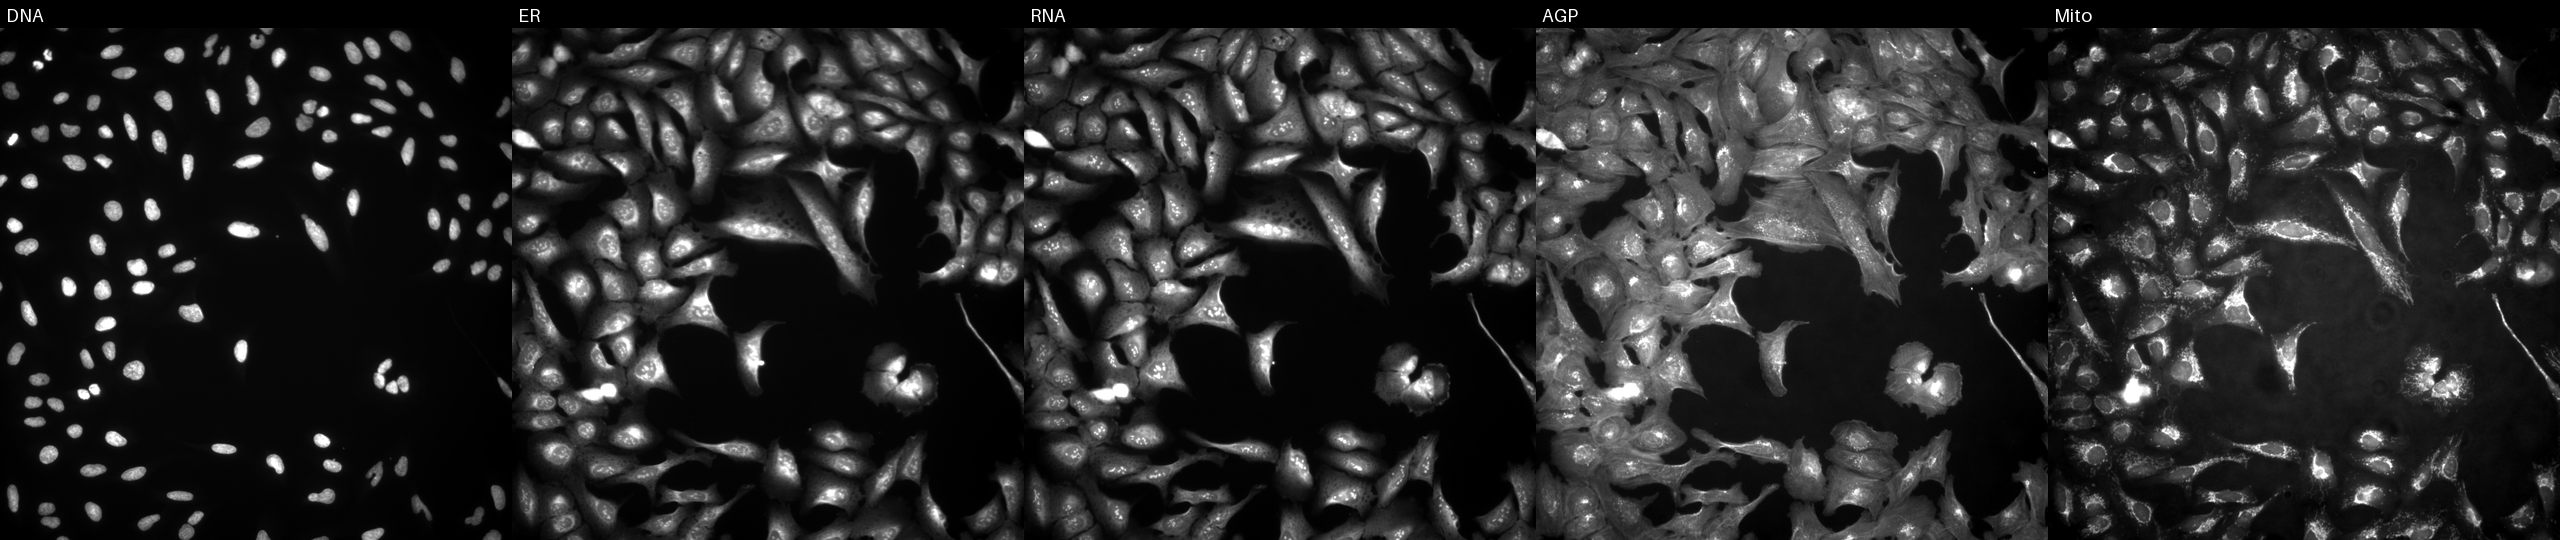
Five-channel Cell Painting image of U2OS cells transduced with an ORF construct for DENR (JUMP id JCP2022_901824). The five panels, left to right, show DNA (nuclei); ER (endoplasmic reticulum); RNA (nucleoli and cytoplasmic RNA); AGP (actin cytoskeleton, Golgi, and plasma membrane); Mito (mitochondria).